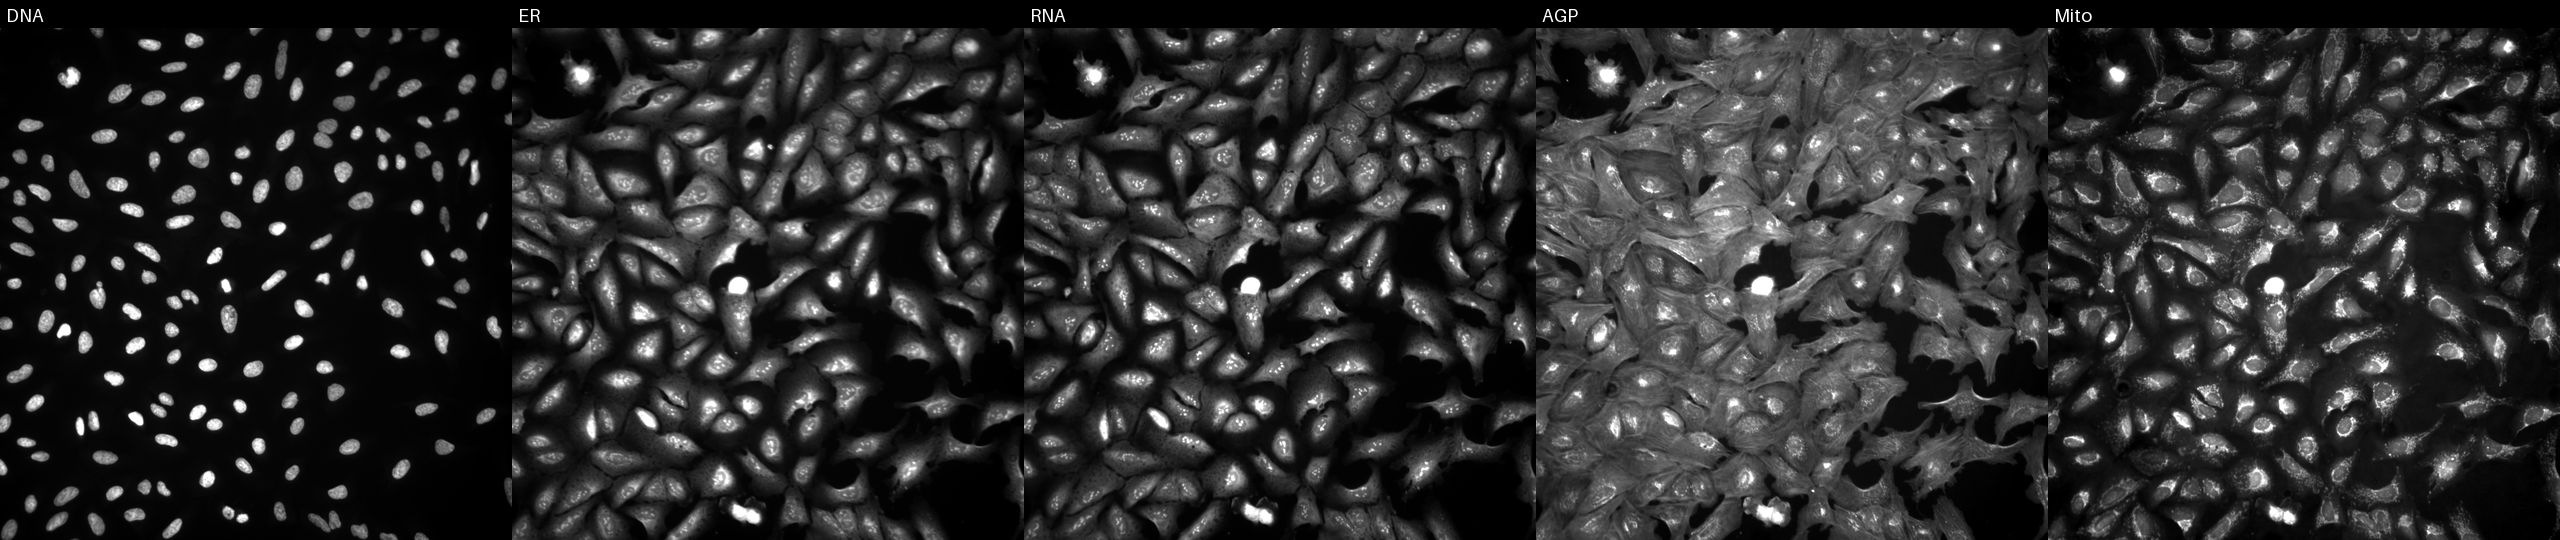
JUMP Cell Painting — ORF plate. U2OS cells transduced with an ORF construct for FAM74A6 (JUMP id JCP2022_915123). Channels (left→right): DNA, ER, RNA, AGP, and Mito.